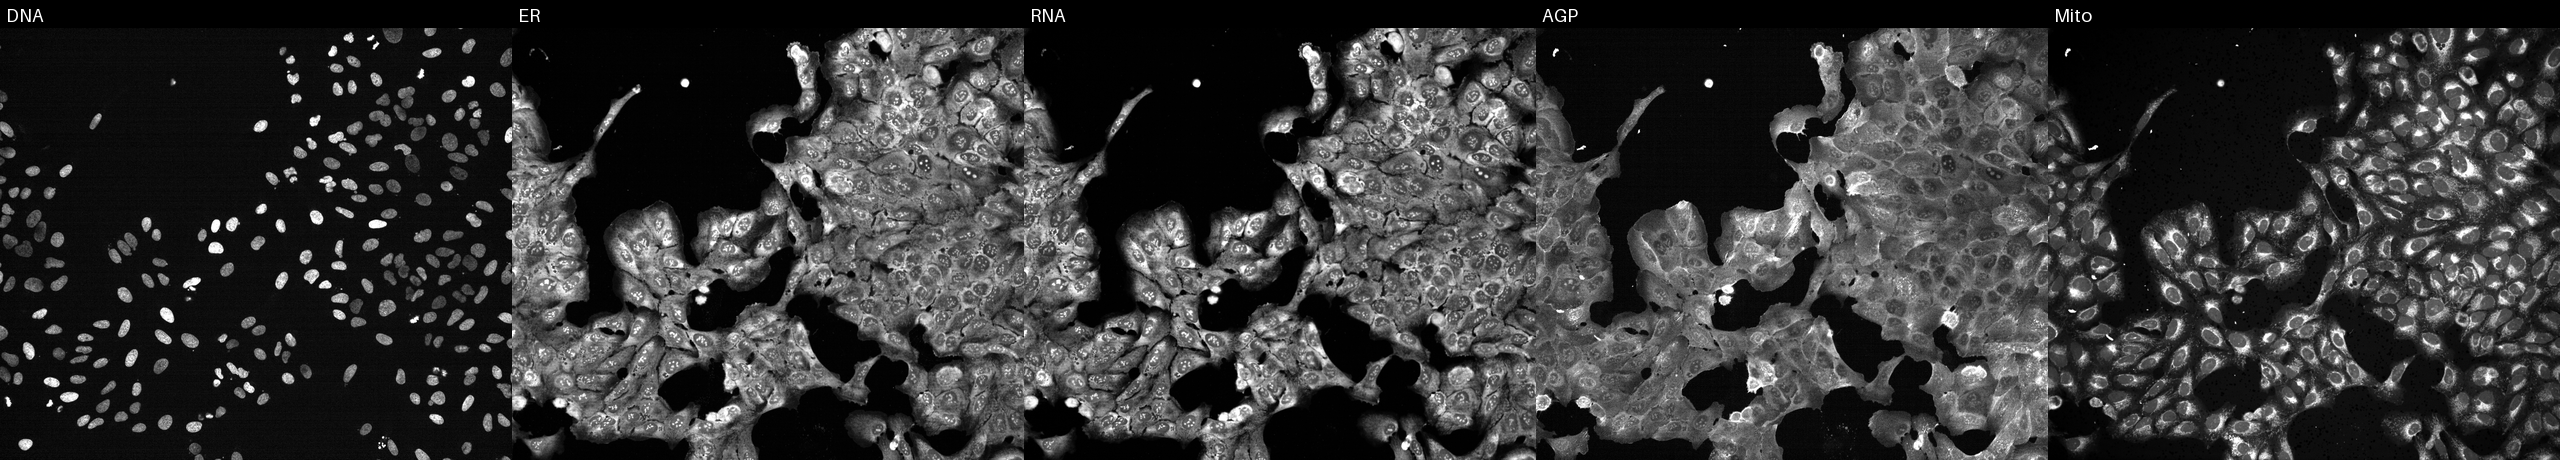
Panels show, left to right, Hoechst 33342, concanavalin A, SYTO 14, phalloidin and WGA, MitoTracker. U2OS osteosarcoma cells CRISPR-edited to disrupt ARHGAP5. Cell Painting assay, JUMP-CP dataset. Source 13, plate CP-CC9-R2-01, well D16.